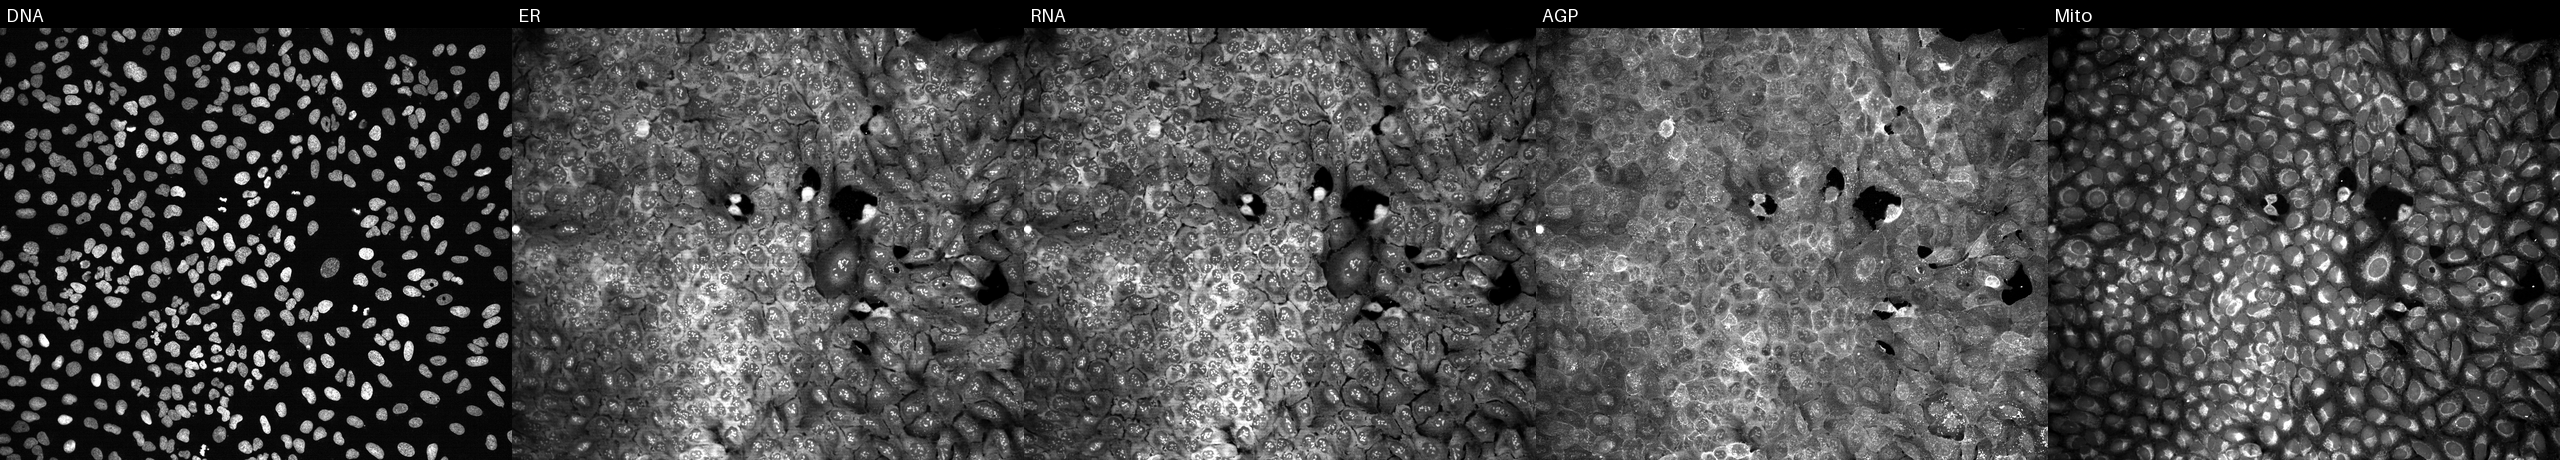
Five-channel Cell Painting image of U2OS cells following CRISPR knockout of B3GNT9 (JUMP id JCP2022_800787). Panels show, left to right, Hoechst 33342, concanavalin A, SYTO 14, phalloidin and WGA, MitoTracker.